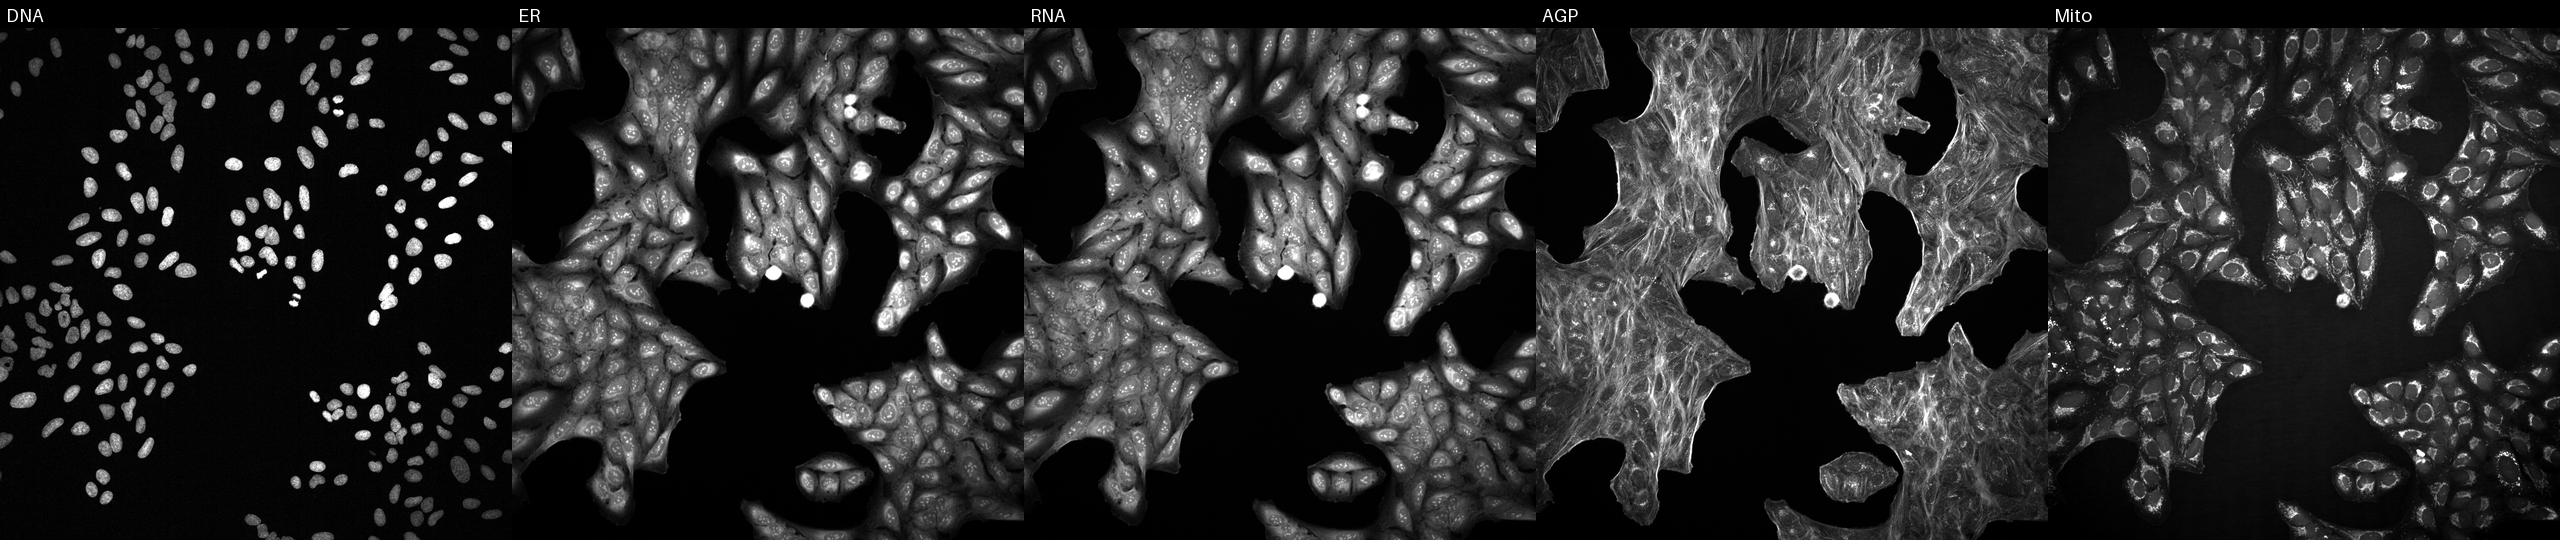
High-content fluorescence microscopy (Cell Painting). Cell line: U2OS. Perturbation: with an unidentified perturbation (not annotated in JUMP metadata). Channels (left→right): Hoechst 33342, concanavalin A, SYTO 14, phalloidin and WGA, MitoTracker.